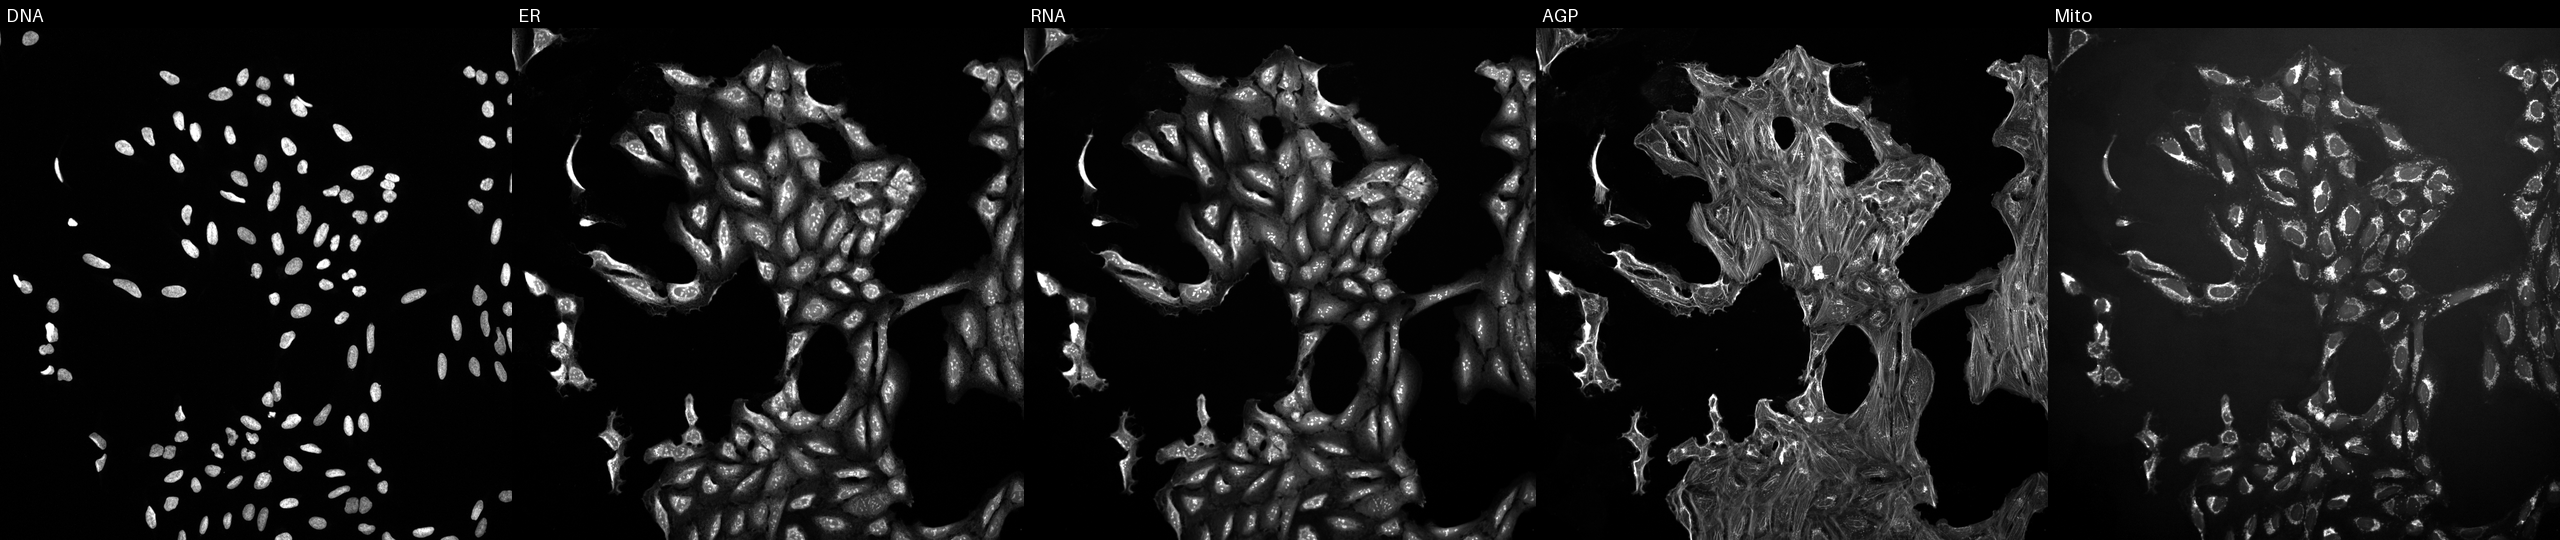
High-content fluorescence microscopy (Cell Painting). Cell line: U2OS. Perturbation: exposed to DMSO alone as a negative control (JUMP id JCP2022_033924). From left to right: Hoechst 33342, concanavalin A, SYTO 14, phalloidin and WGA, MitoTracker.